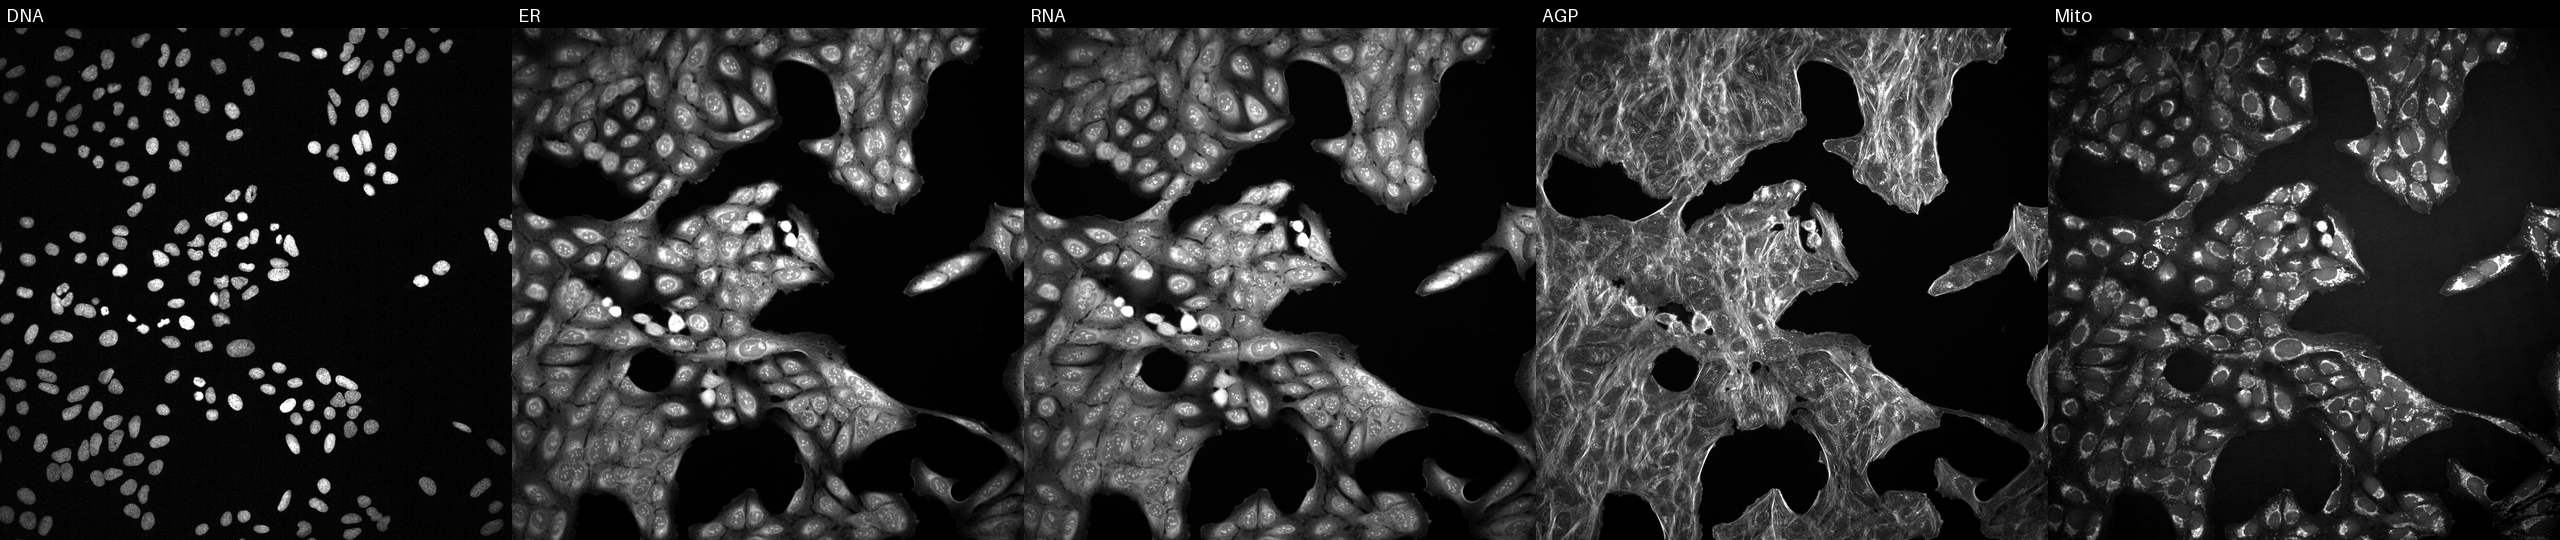
This image strip shows the five Cell Painting channels for a single field of U2OS cells perturbed with a small-molecule compound (InChIKey YUFHTJNOULNJJQ-UHFFFAOYSA-N). Panels show, left to right, DNA (nuclei); ER (endoplasmic reticulum); RNA (nucleoli and cytoplasmic RNA); AGP (actin cytoskeleton, Golgi, and plasma membrane); Mito (mitochondria). Source 2, plate 1053601763, well P07.